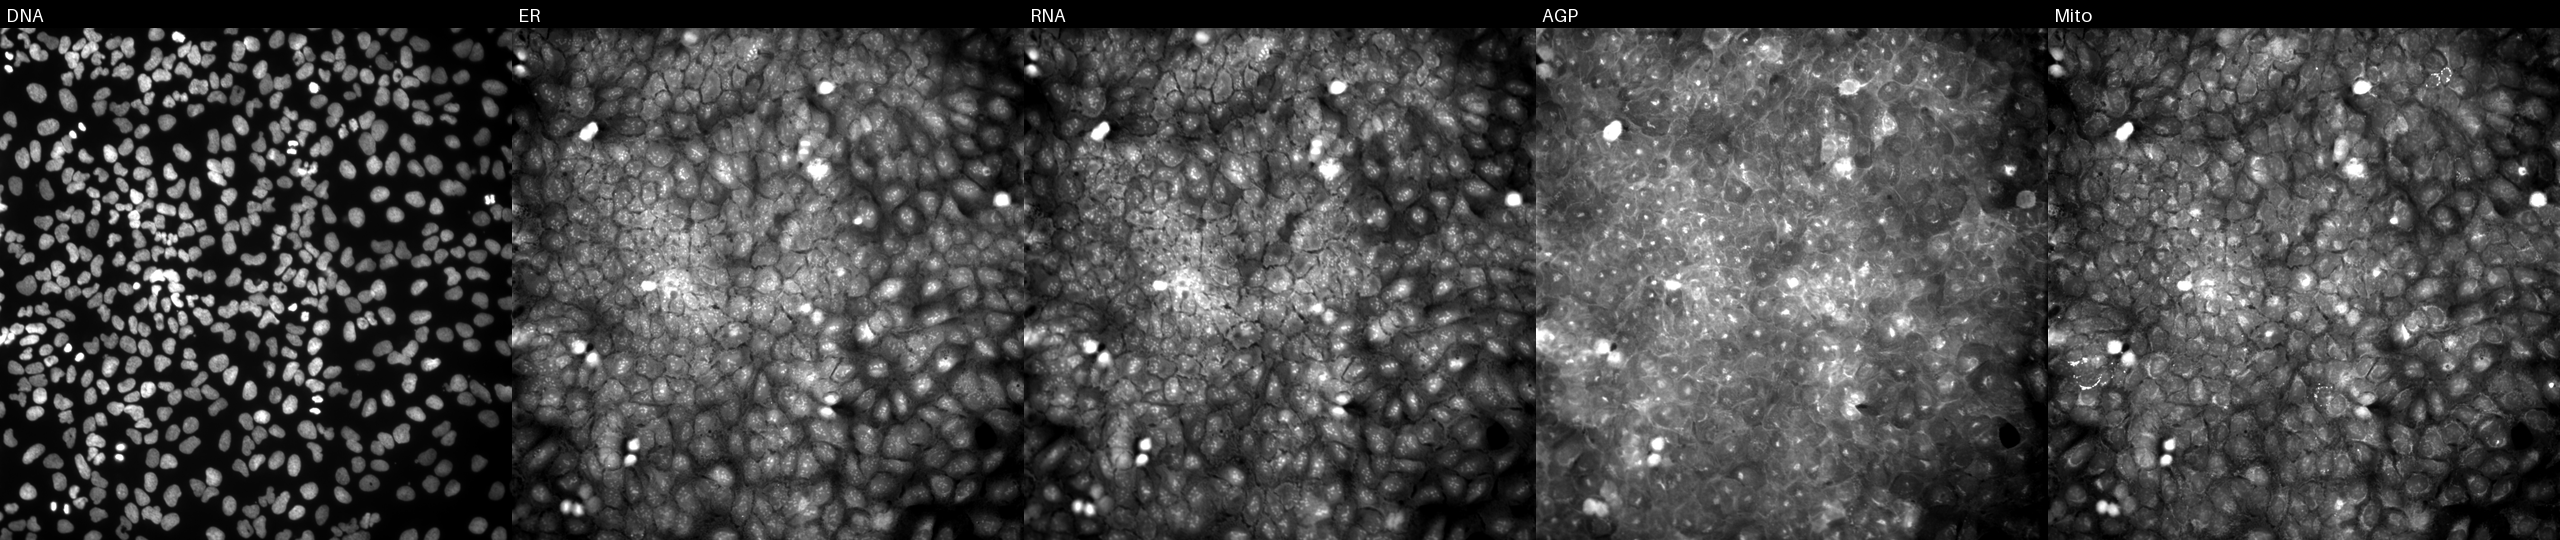
This image strip shows the five Cell Painting channels for a single field of U2OS cells perturbed with a small-molecule compound (InChIKey XOMDPCJPFXWCAJ-UHFFFAOYSA-N). Panels show, left to right, Hoechst 33342, concanavalin A, SYTO 14, phalloidin and WGA, MitoTracker.